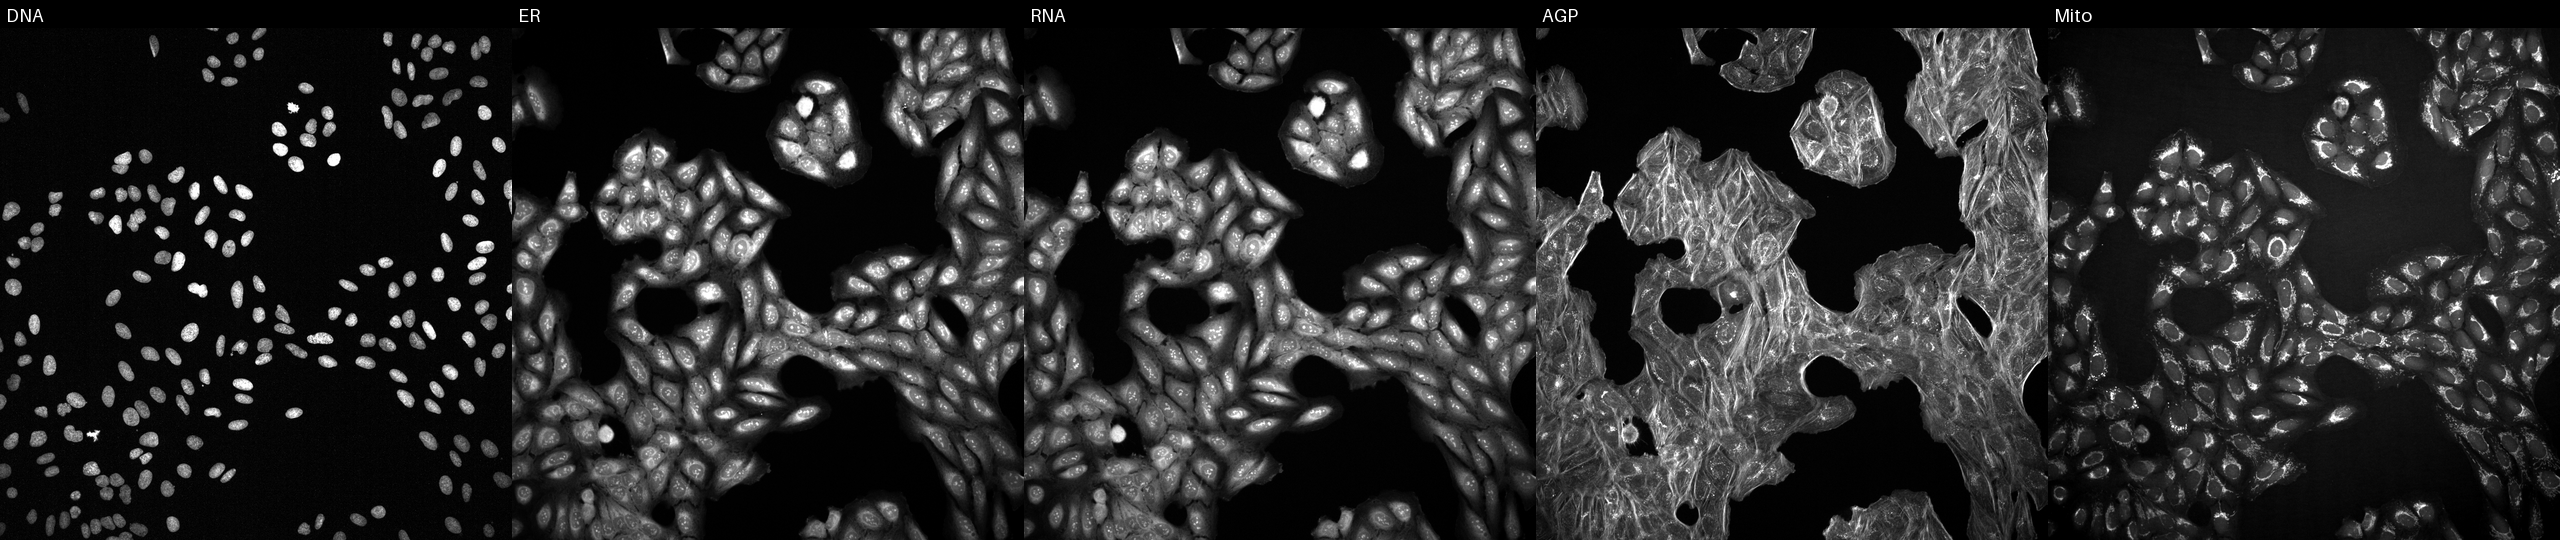
U2OS cells, Cell Painting assay, exposed to a small-molecule compound (InChIKey LPAHKJMGDSJDRG-UHFFFAOYSA-N) [SMILES: CCCCC(NC(=O)C(Cc1cn(C(=O)OC)c2ccccc12)NC(=O)C(CC(C)(C)C)NC(=O)N1C(C)CCCC1C)C(=O)O] (JUMP id JCP2022_050830). Panels show, left to right, Hoechst 33342, concanavalin A, SYTO 14, phalloidin and WGA, MitoTracker. Each panel is percentile-stretched 16-bit fluorescence.